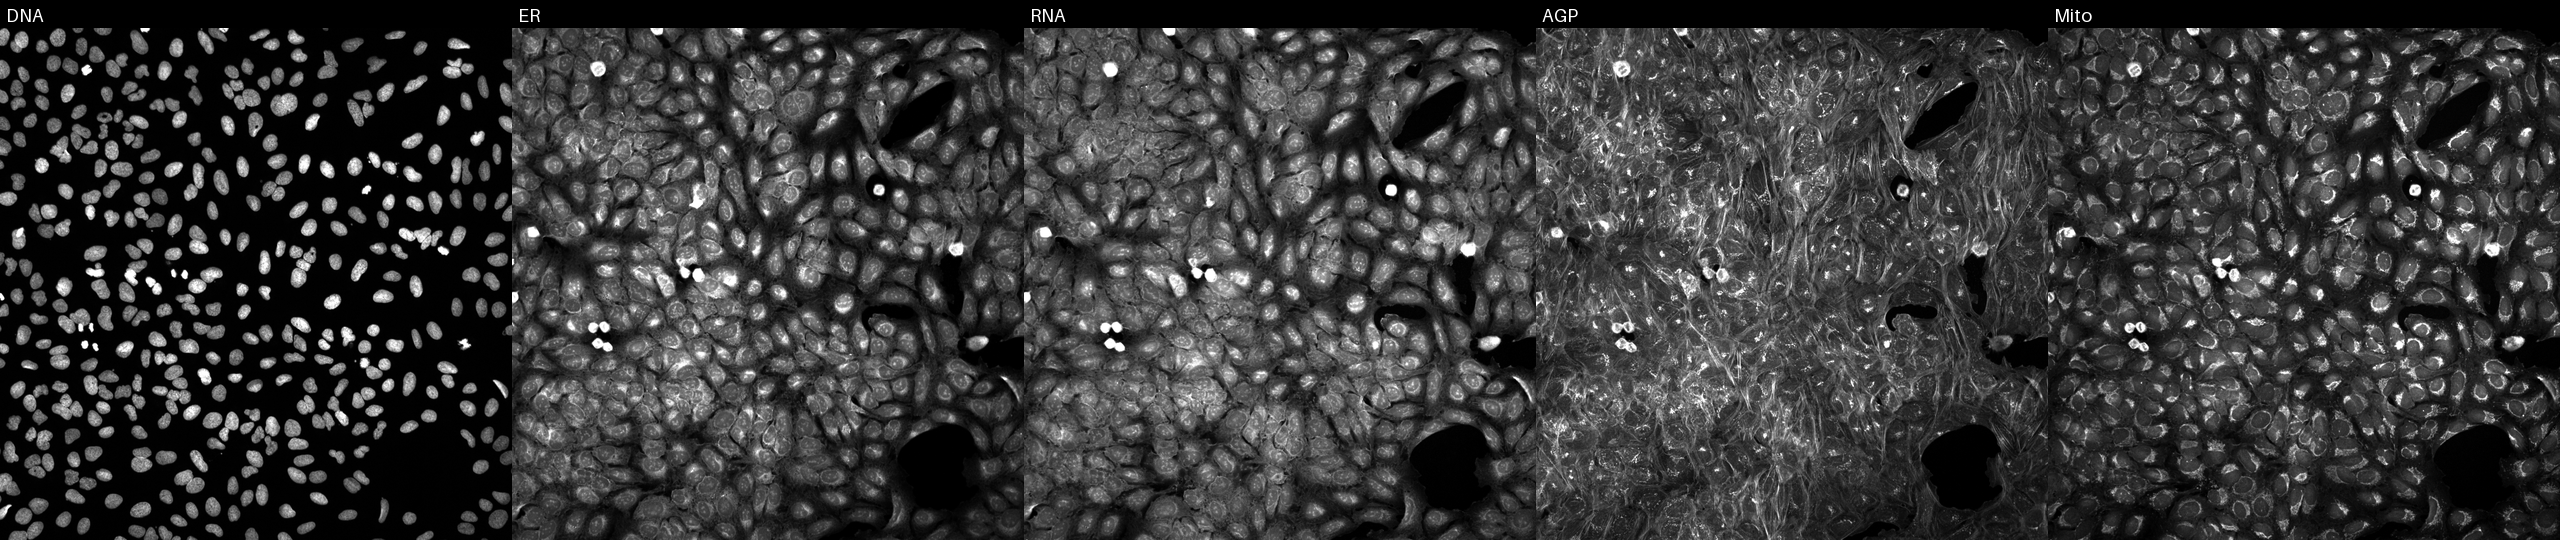
JUMP Cell Painting — TARGET2 plate. U2OS cells exposed to a small-molecule compound (InChIKey MFDFERRIHVXMIY-UHFFFAOYSA-N). The five panels, left to right, show DNA (nuclei); ER (endoplasmic reticulum); RNA (nucleoli and cytoplasmic RNA); AGP (actin cytoskeleton, Golgi, and plasma membrane); Mito (mitochondria). Source 5, plate ACPJUM012, well G23.